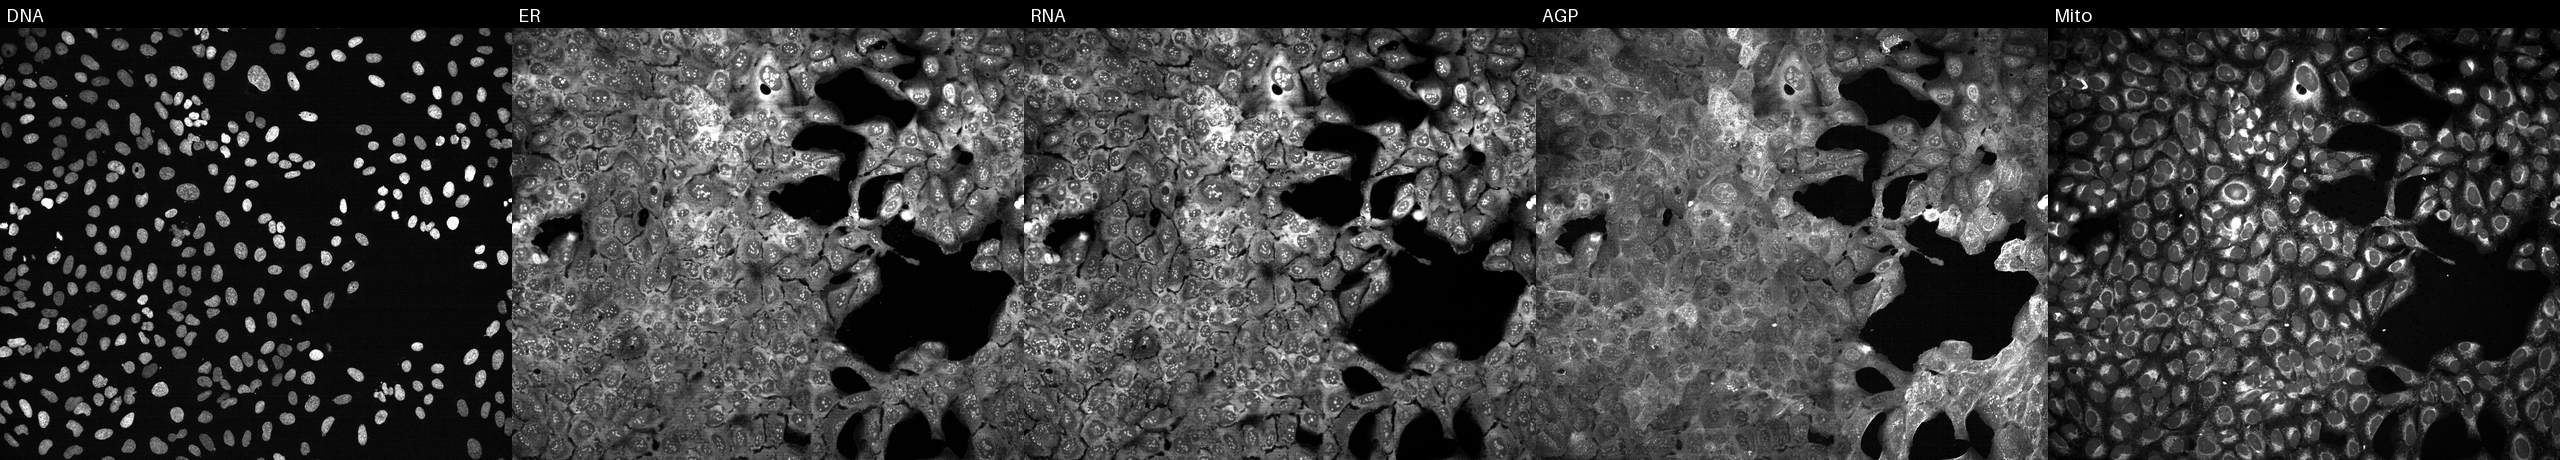
Five-channel Cell Painting image of U2OS cells following CRISPR knockout of NECTIN4. Channels (left→right): DNA, ER, RNA, AGP, and Mito.